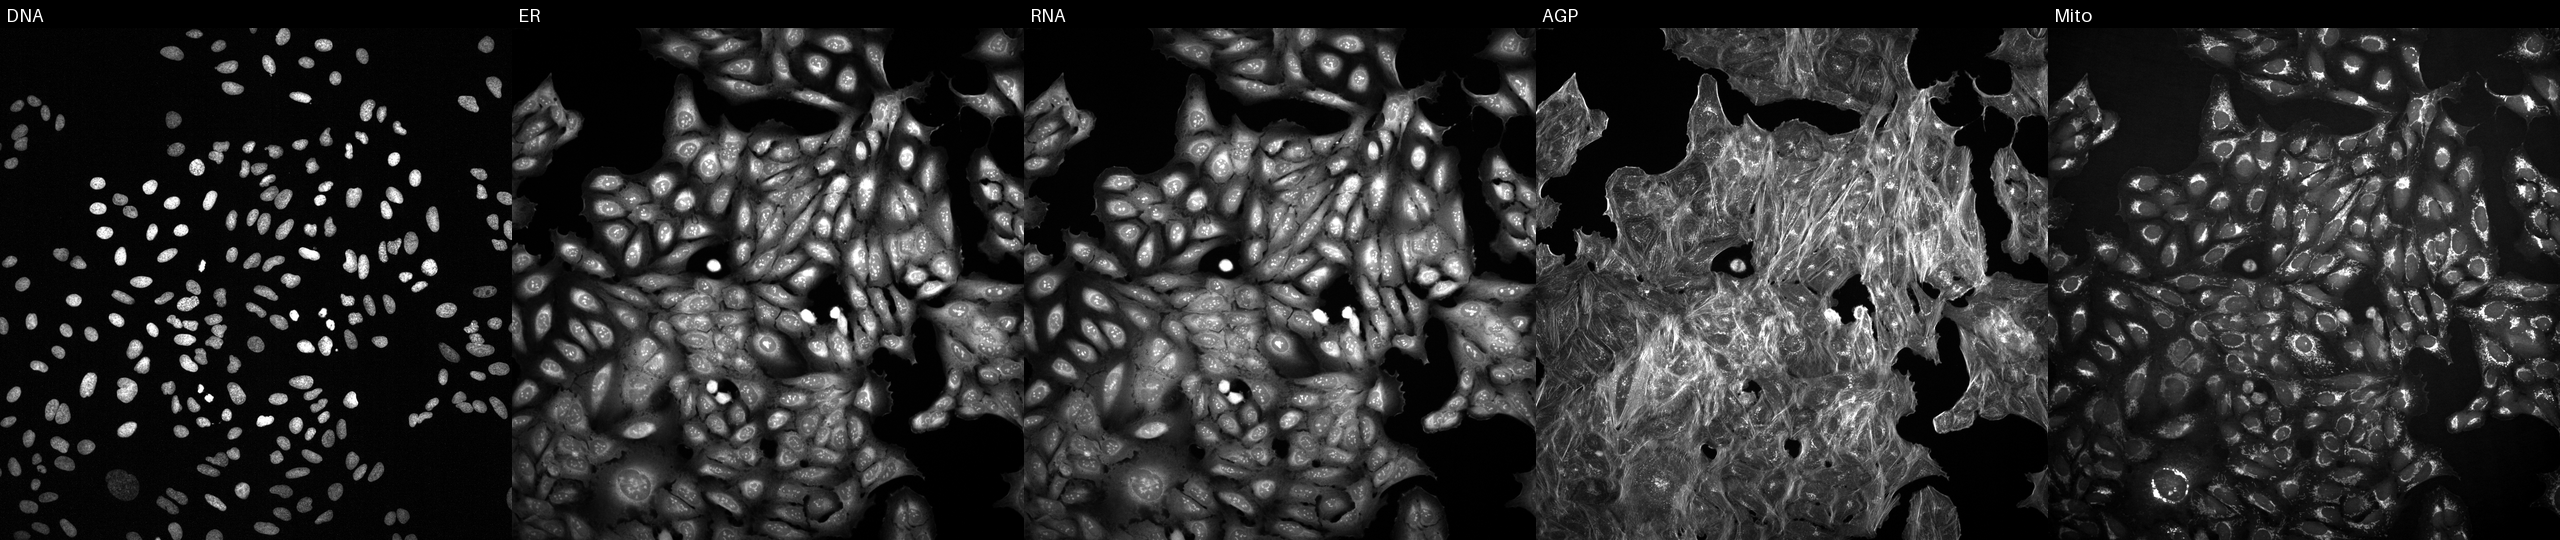
JUMP Cell Painting — COMPOUND plate. U2OS cells treated with a small-molecule compound (InChIKey DVPSJZJBTMNPLD-UHFFFAOYSA-N). The five panels, left to right, show DNA, ER, RNA, AGP, and Mito.